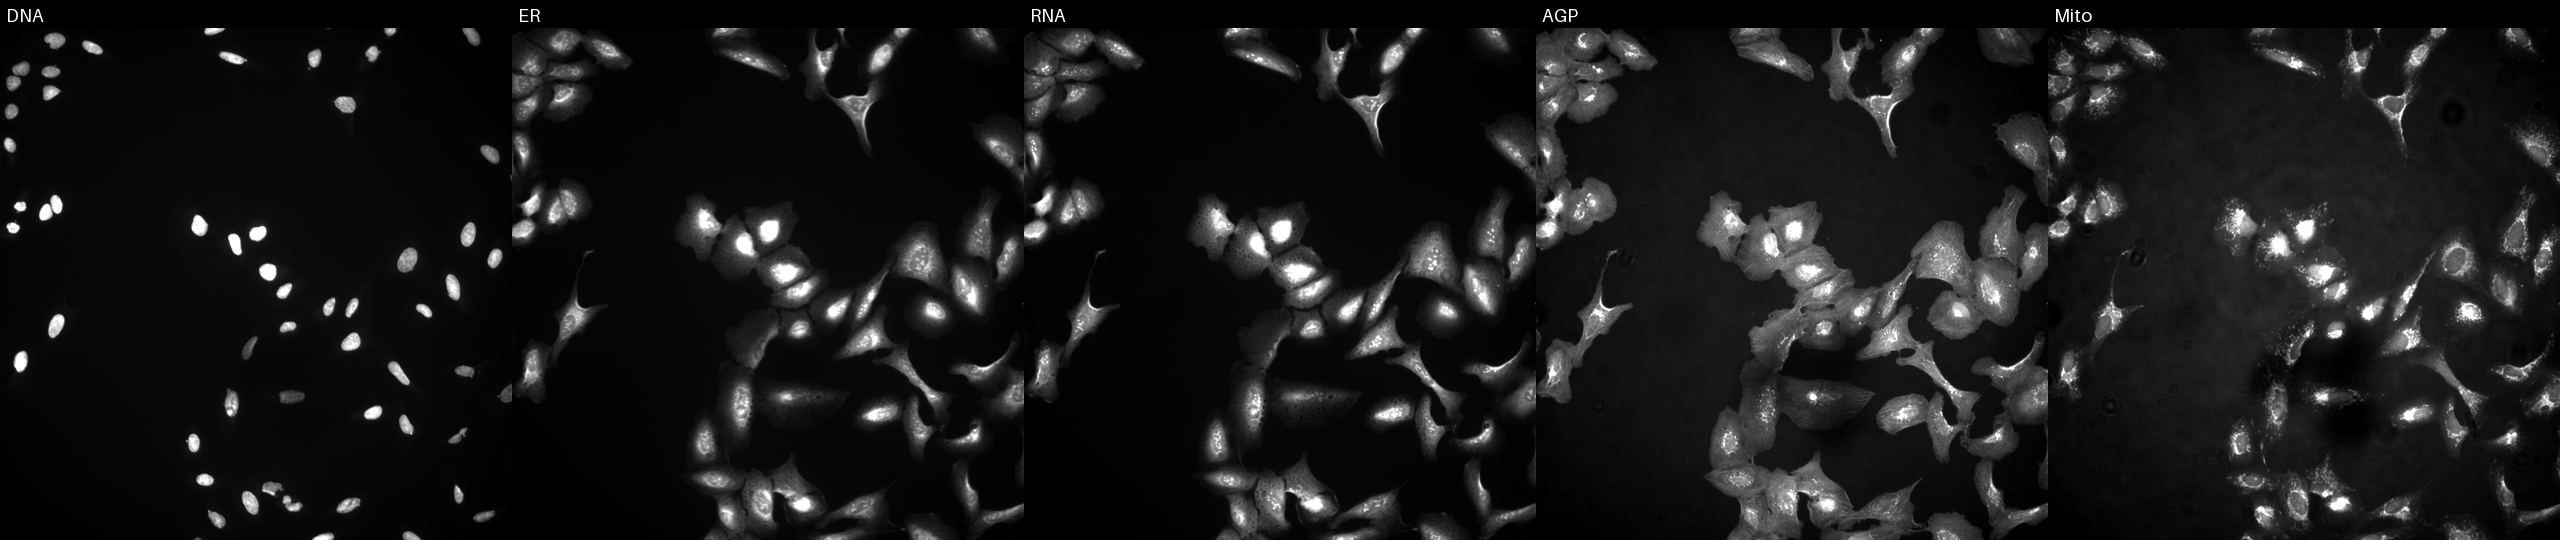
The five panels, left to right, show Hoechst 33342, concanavalin A, SYTO 14, phalloidin and WGA, MitoTracker. U2OS osteosarcoma cells transduced with an ORF construct for FAM9C. Cell Painting assay, JUMP-CP dataset.